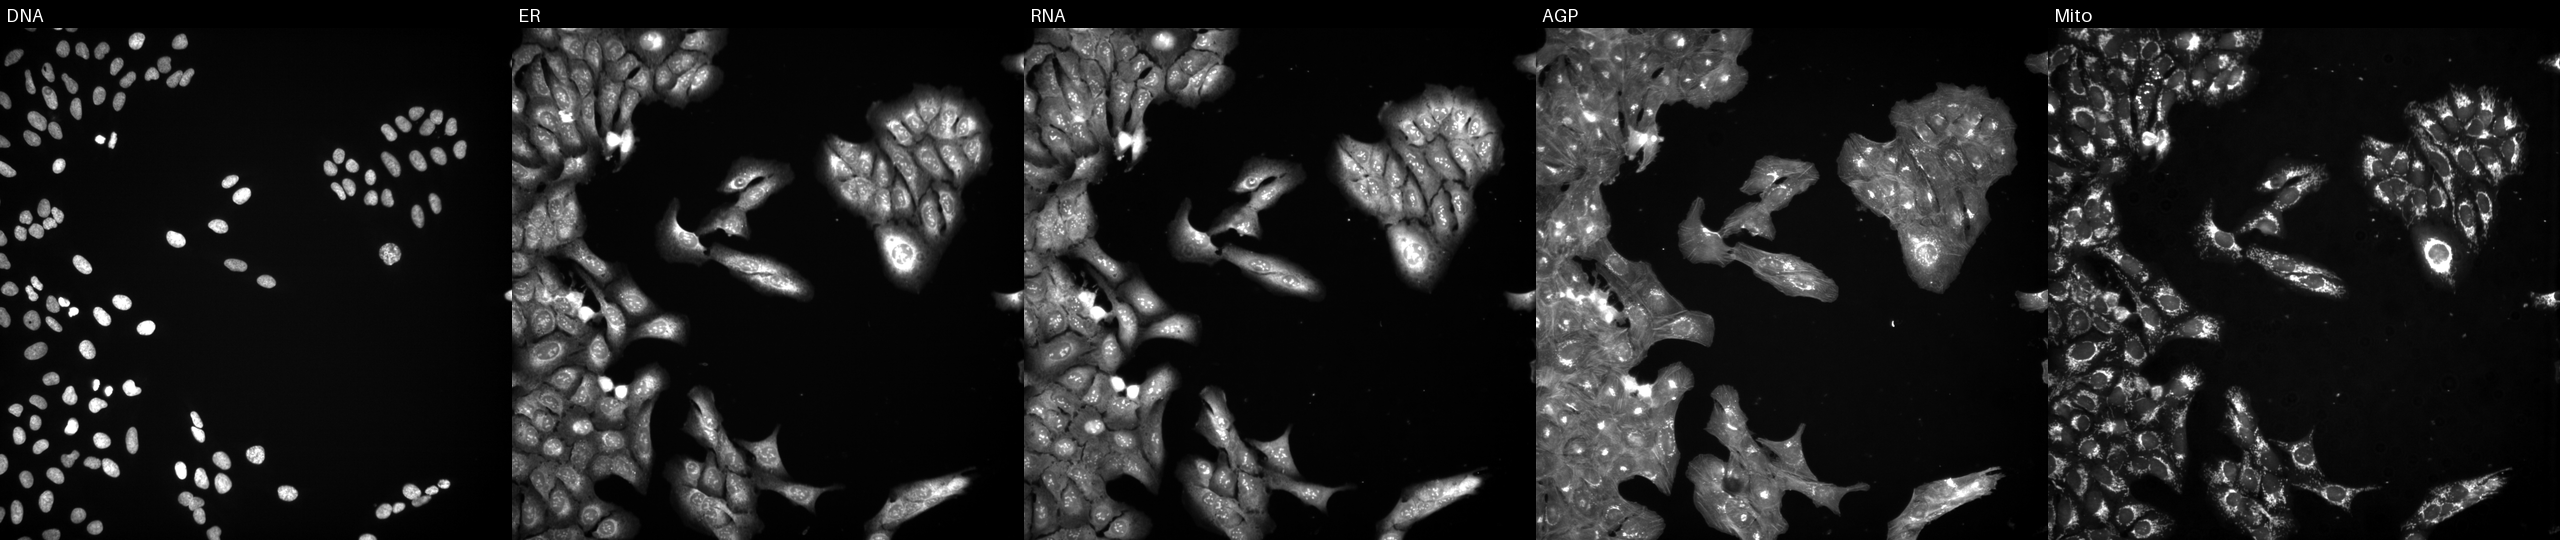
JUMP Cell Painting — COMPOUND plate. U2OS cells treated with a small-molecule compound (InChIKey UGTGQRMGWJJWPB-UHFFFAOYSA-N) [SMILES: CCCn1c(O)c(C(=O)Nc2ccc(OC)cc2)c(=O)c2c1CCCC2]. Panels show, left to right, DNA, ER, RNA, AGP, and Mito.